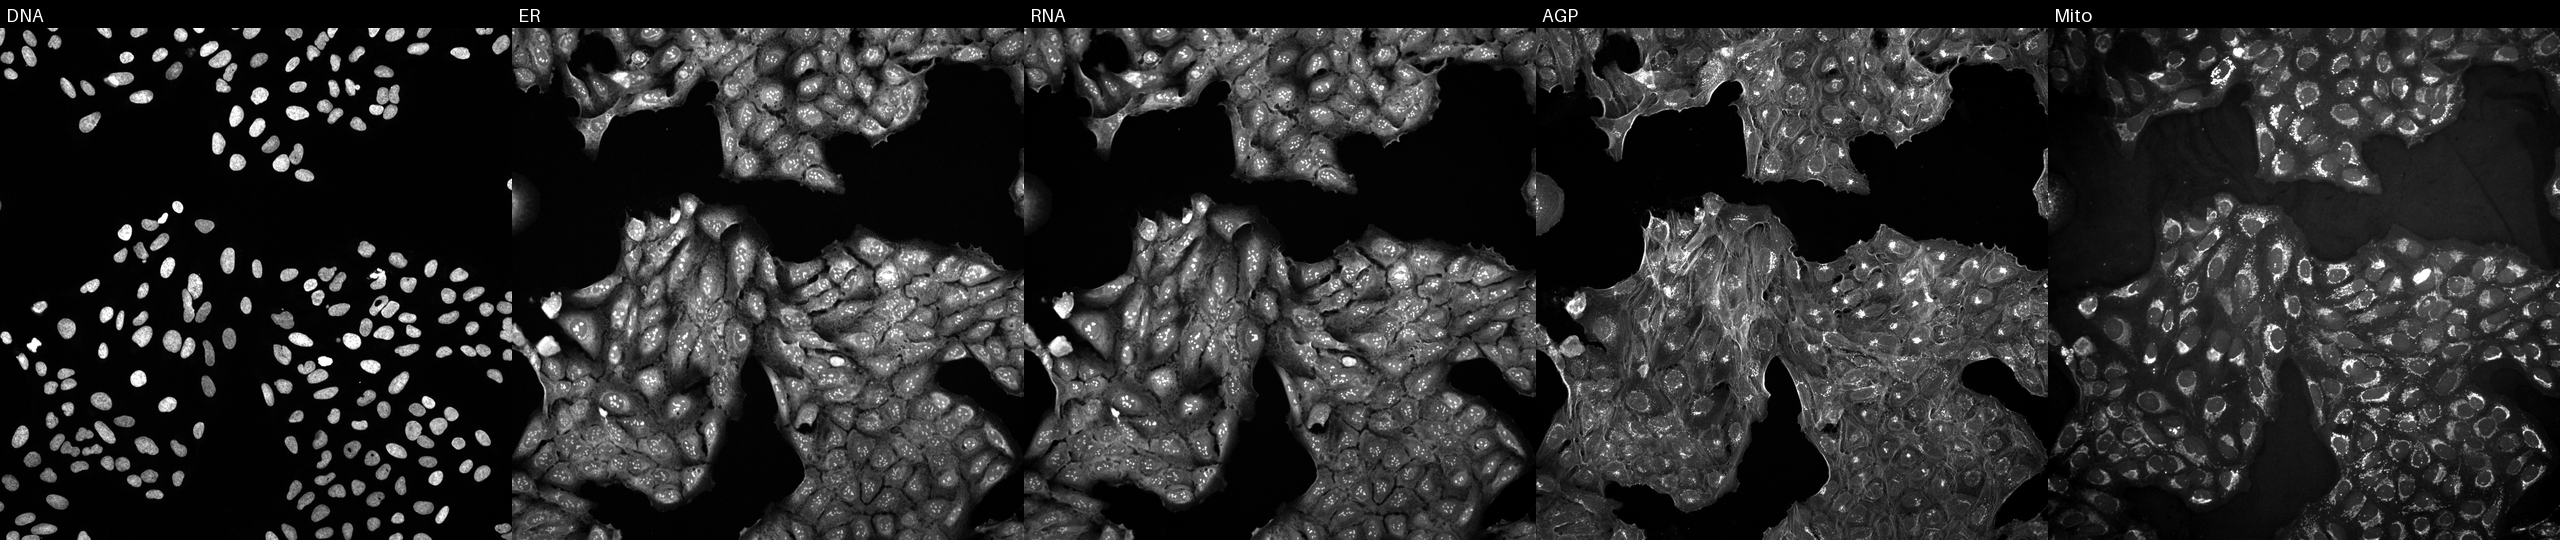
This image strip shows the five Cell Painting channels for a single field of U2OS cells perturbed with a small-molecule compound. Channels (left→right): Hoechst 33342, concanavalin A, SYTO 14, phalloidin and WGA, MitoTracker.